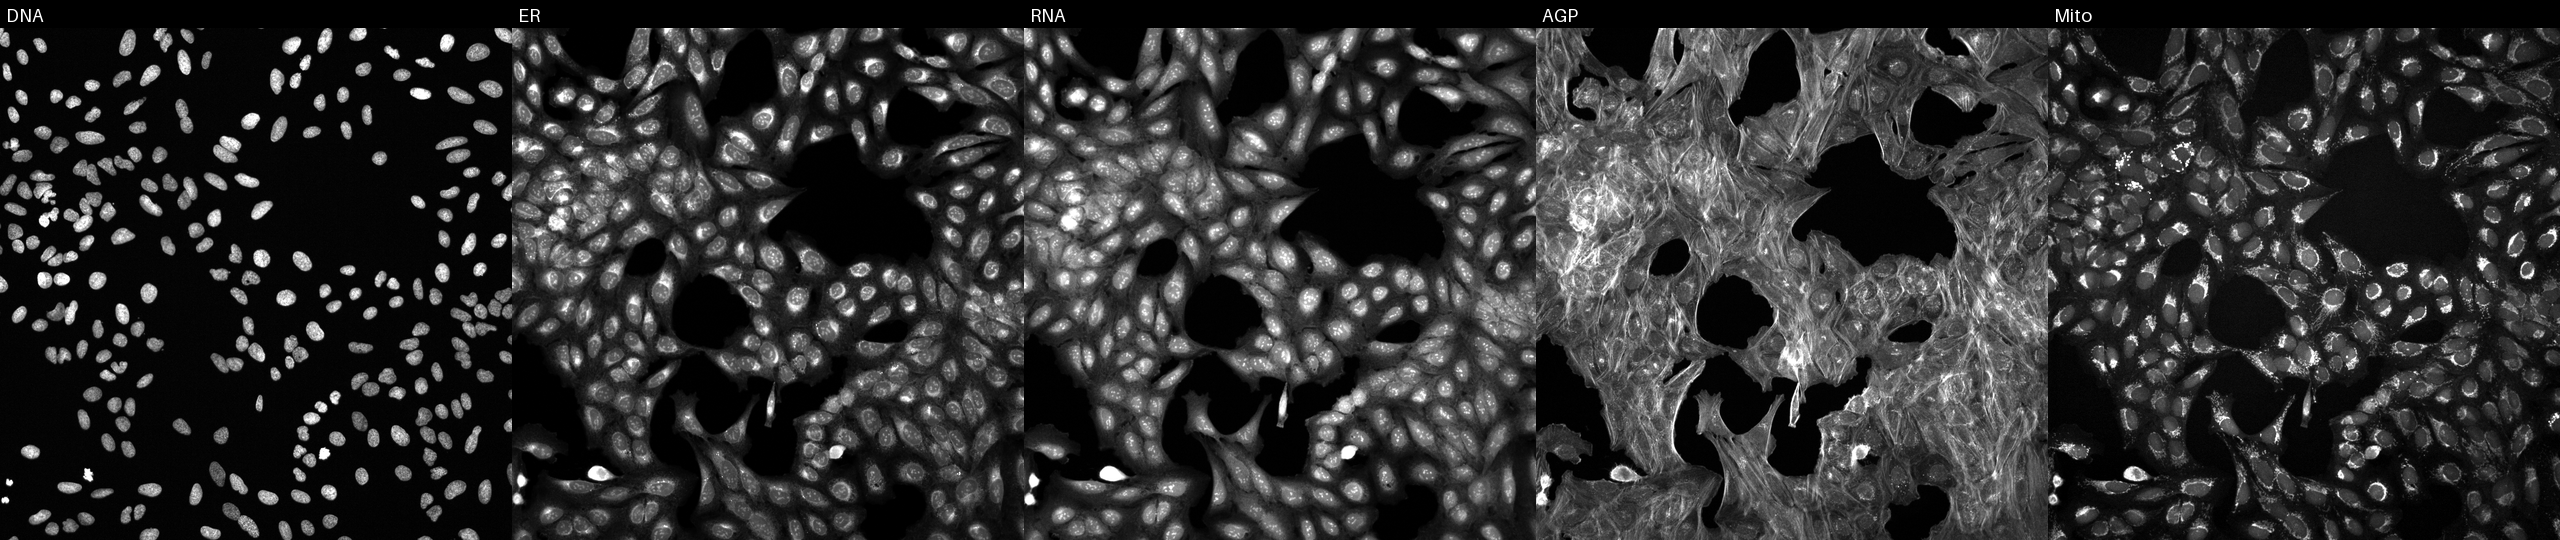
This image strip shows the five Cell Painting channels for a single field of U2OS cells treated with a small-molecule compound. From left to right: DNA, ER, RNA, AGP, and Mito. Source 6, plate 110000293081, well B15.